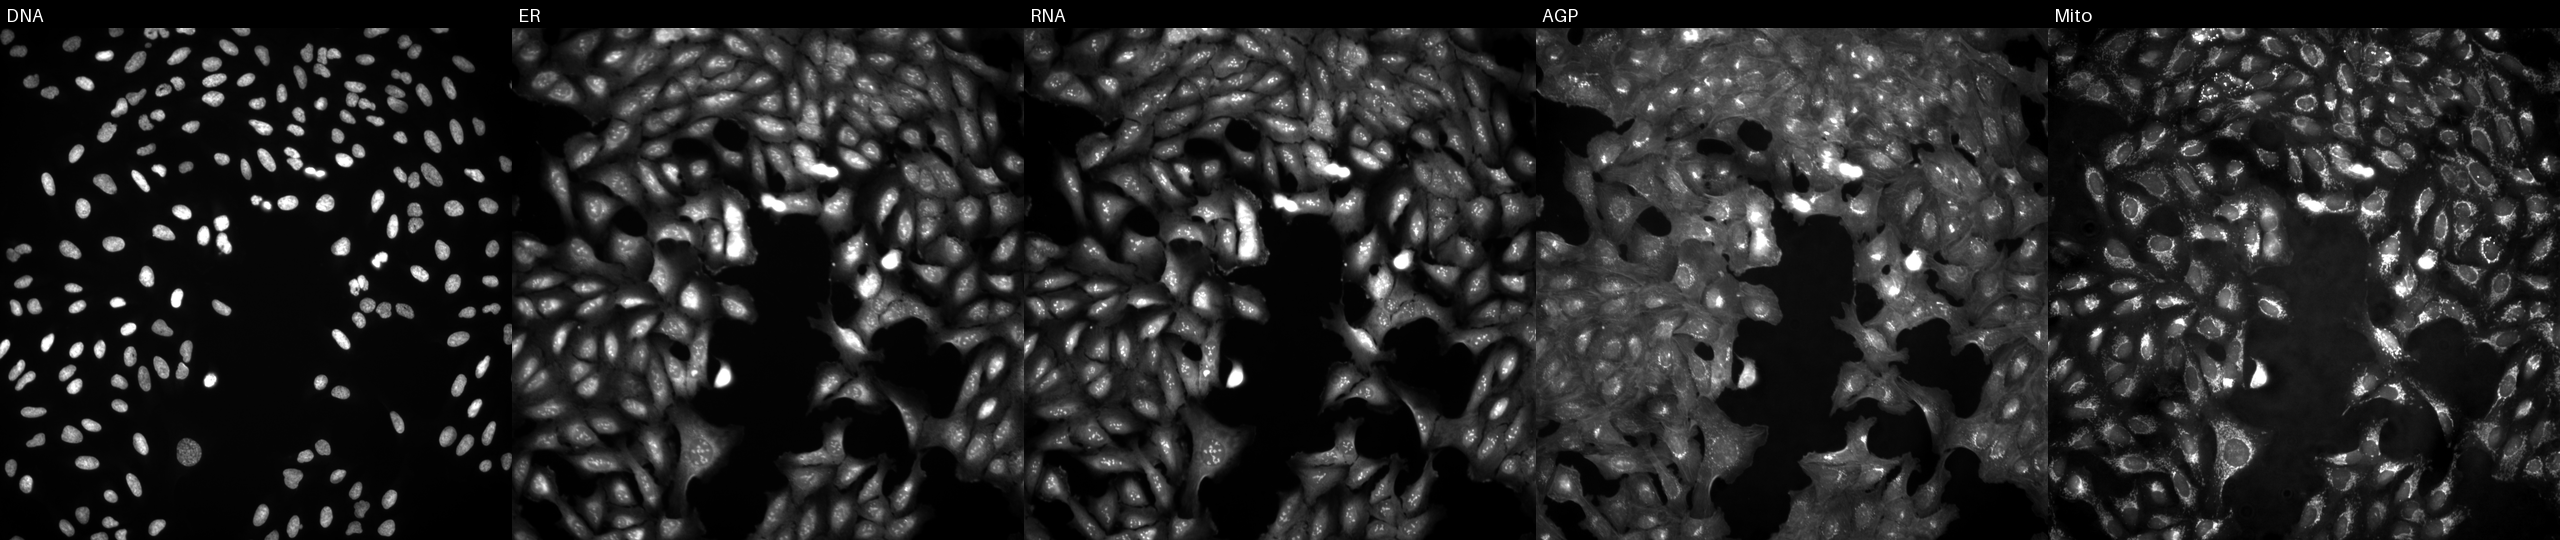
Five-channel Cell Painting image of U2OS cells untreated (empty-well control). From left to right: DNA (nuclei); ER (endoplasmic reticulum); RNA (nucleoli and cytoplasmic RNA); AGP (actin cytoskeleton, Golgi, and plasma membrane); Mito (mitochondria). Source 4, plate BR00123946, well E04.